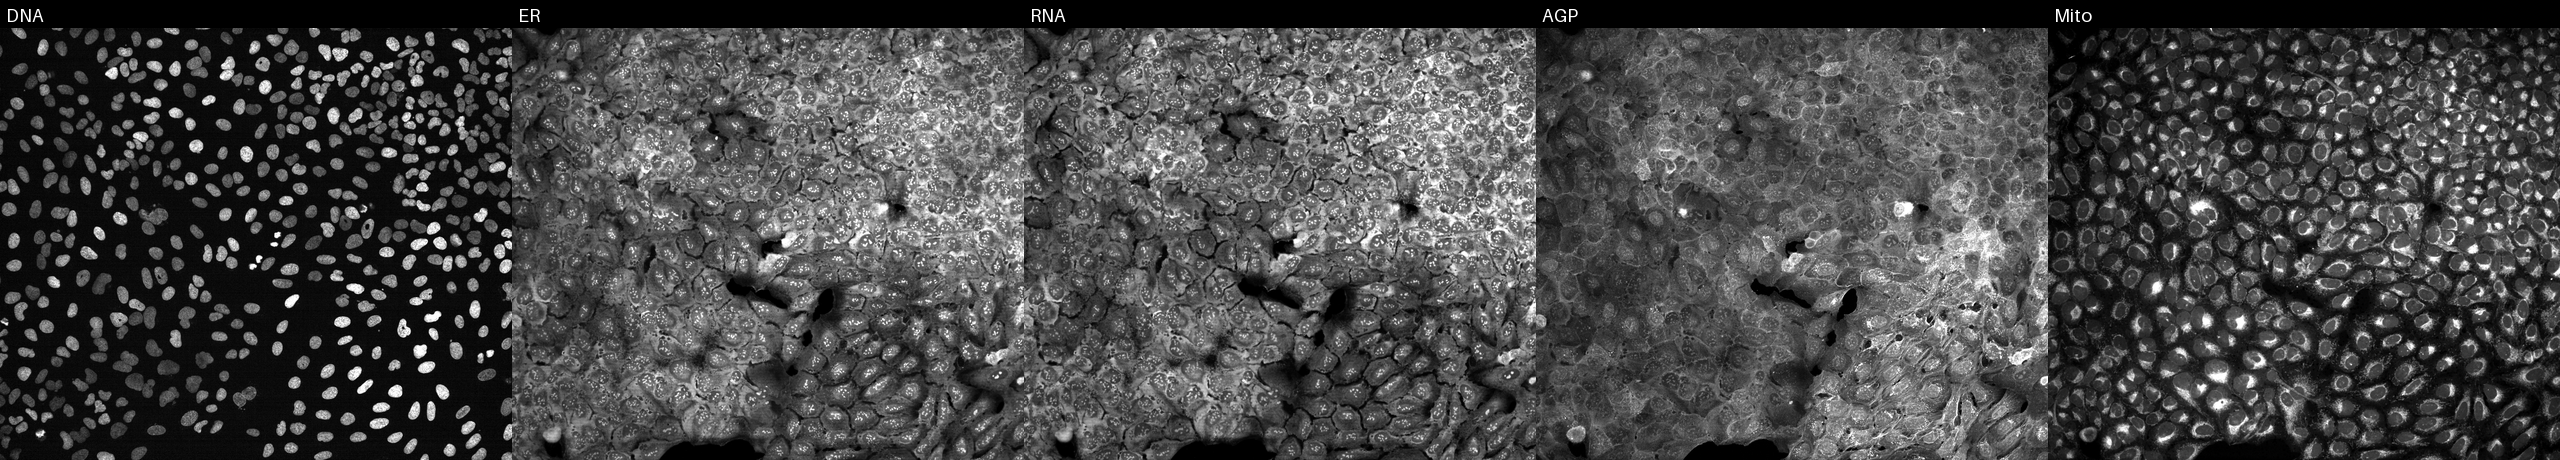
Channels (left→right): DNA, ER, RNA, AGP, and Mito. U2OS osteosarcoma cells with no CRISPR guide (negative control) (JUMP id JCP2022_800001). Cell Painting assay, JUMP-CP dataset.